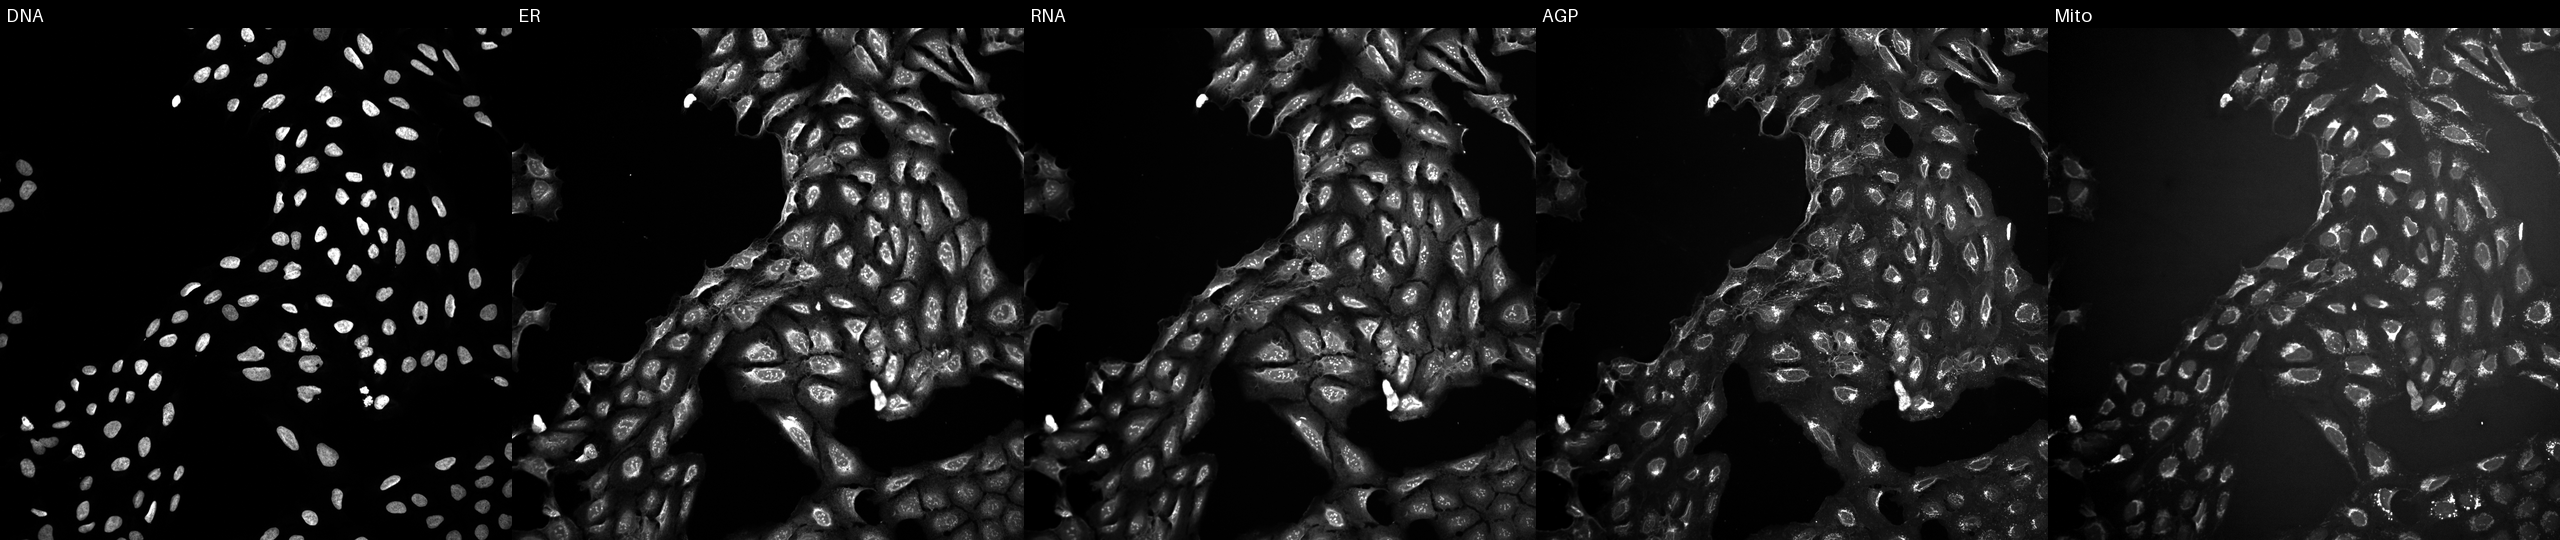
This image strip shows the five Cell Painting channels for a single field of U2OS cells perturbed with a small-molecule compound (JUMP id JCP2022_043332). From left to right: DNA, ER, RNA, AGP, and Mito. Source 10, plate Dest210803-153958, well L21.